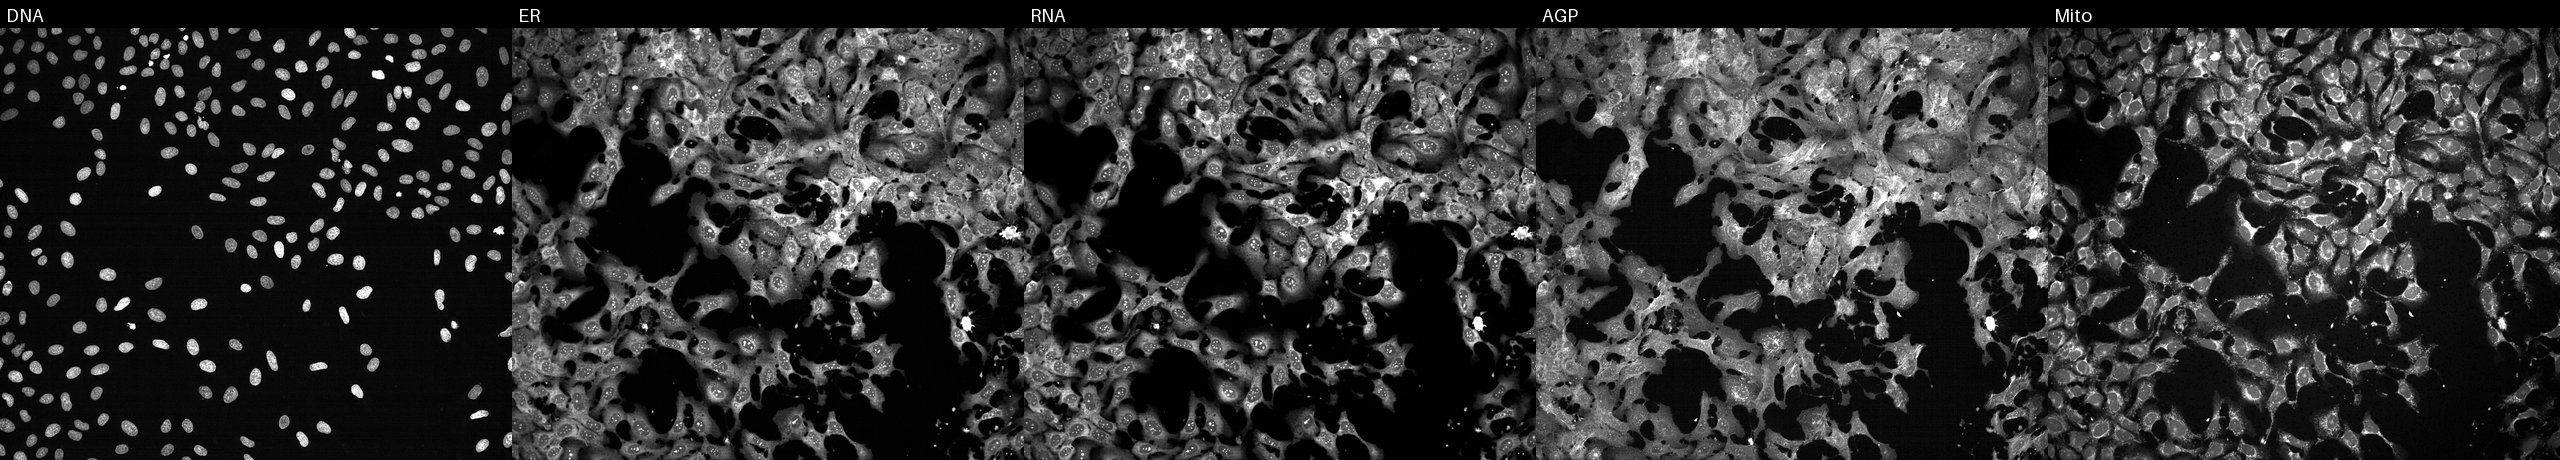
Panels show, left to right, Hoechst 33342, concanavalin A, SYTO 14, phalloidin and WGA, MitoTracker. U2OS osteosarcoma cells exposed to the positive-control compound FK-866. Cell Painting assay, JUMP-CP dataset. Source 13, plate CP-CC9-R3-02, well P24.